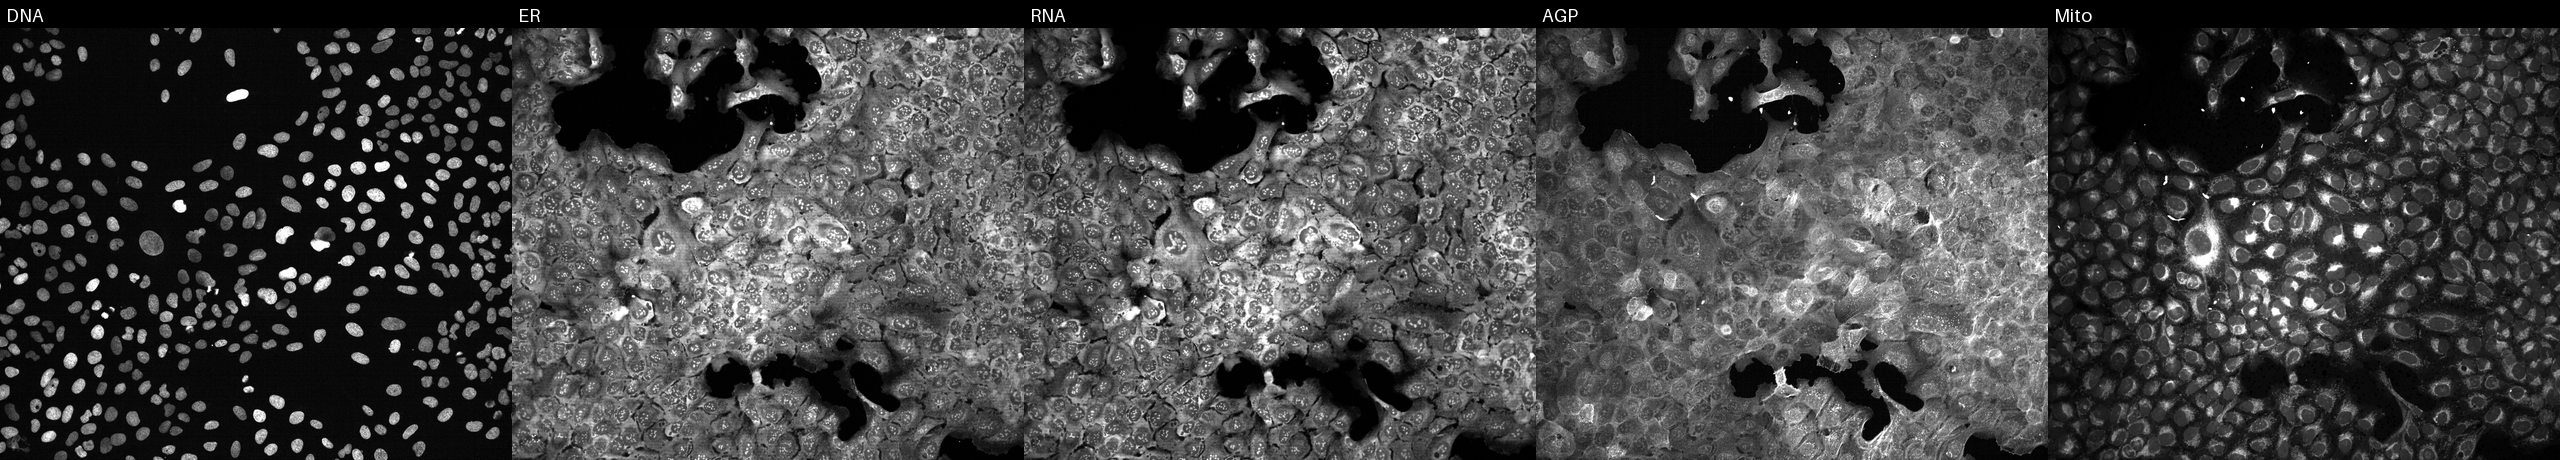
JUMP Cell Painting — CRISPR plate. U2OS cells treated with quinidine (positive-control compound). Panels show, left to right, DNA (nuclei); ER (endoplasmic reticulum); RNA (nucleoli and cytoplasmic RNA); AGP (actin cytoskeleton, Golgi, and plasma membrane); Mito (mitochondria). Source 13, plate CP-CC9-R2-01, well J24.